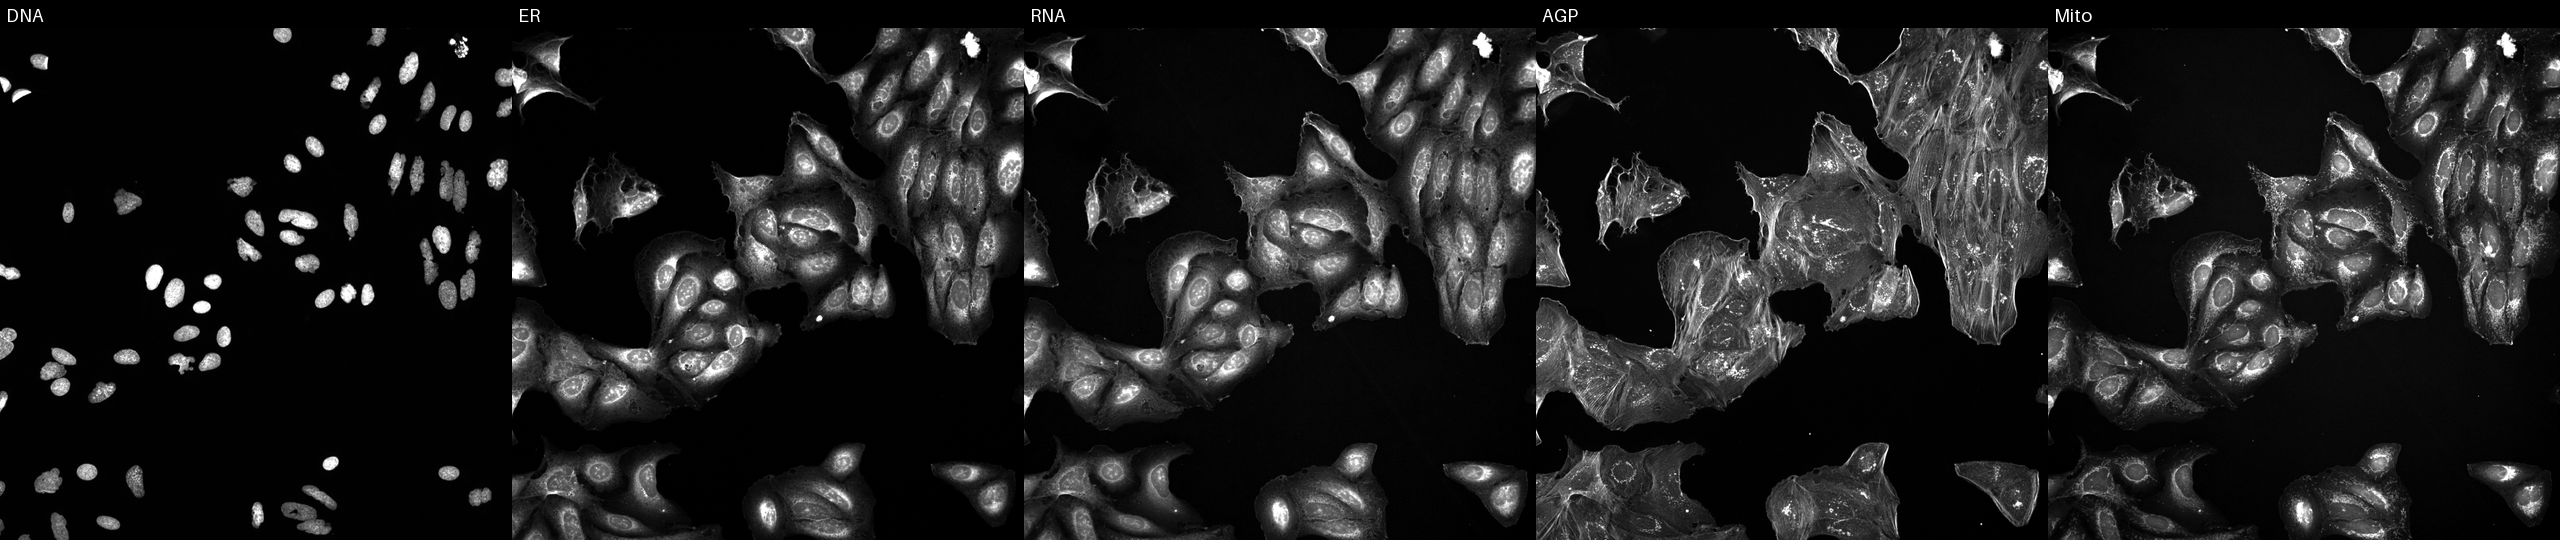
Channels (left→right): Hoechst 33342, concanavalin A, SYTO 14, phalloidin and WGA, MitoTracker. U2OS osteosarcoma cells treated with a small-molecule compound (InChIKey GQXSULRYFDAMOO-UHFFFAOYSA-N). Cell Painting assay, JUMP-CP dataset.